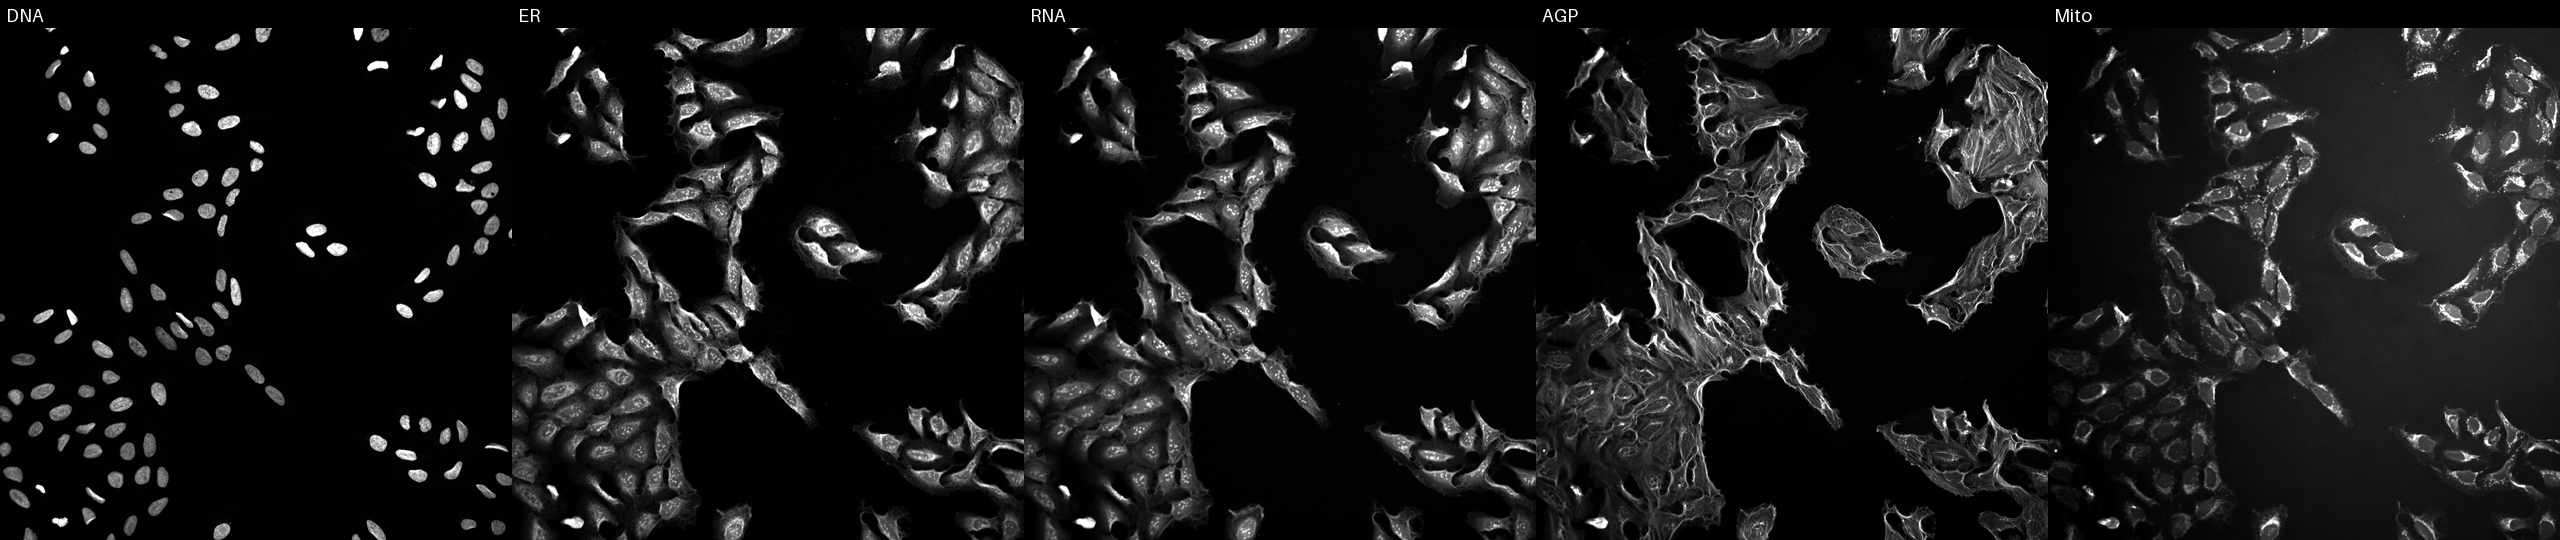
Channels (left→right): Hoechst 33342, concanavalin A, SYTO 14, phalloidin and WGA, MitoTracker. U2OS osteosarcoma cells perturbed with a small-molecule compound (InChIKey PYNXFZCZUAOOQC-UHFFFAOYSA-N) [SMILES: CCOC(=O)C(C)CC(Cc1ccc(-c2ccccc2)cc1)NC(=O)CCC(=O)O] (JUMP id JCP2022_071811). Cell Painting assay, JUMP-CP dataset. Source 10, plate Dest210726-160150, well L18.